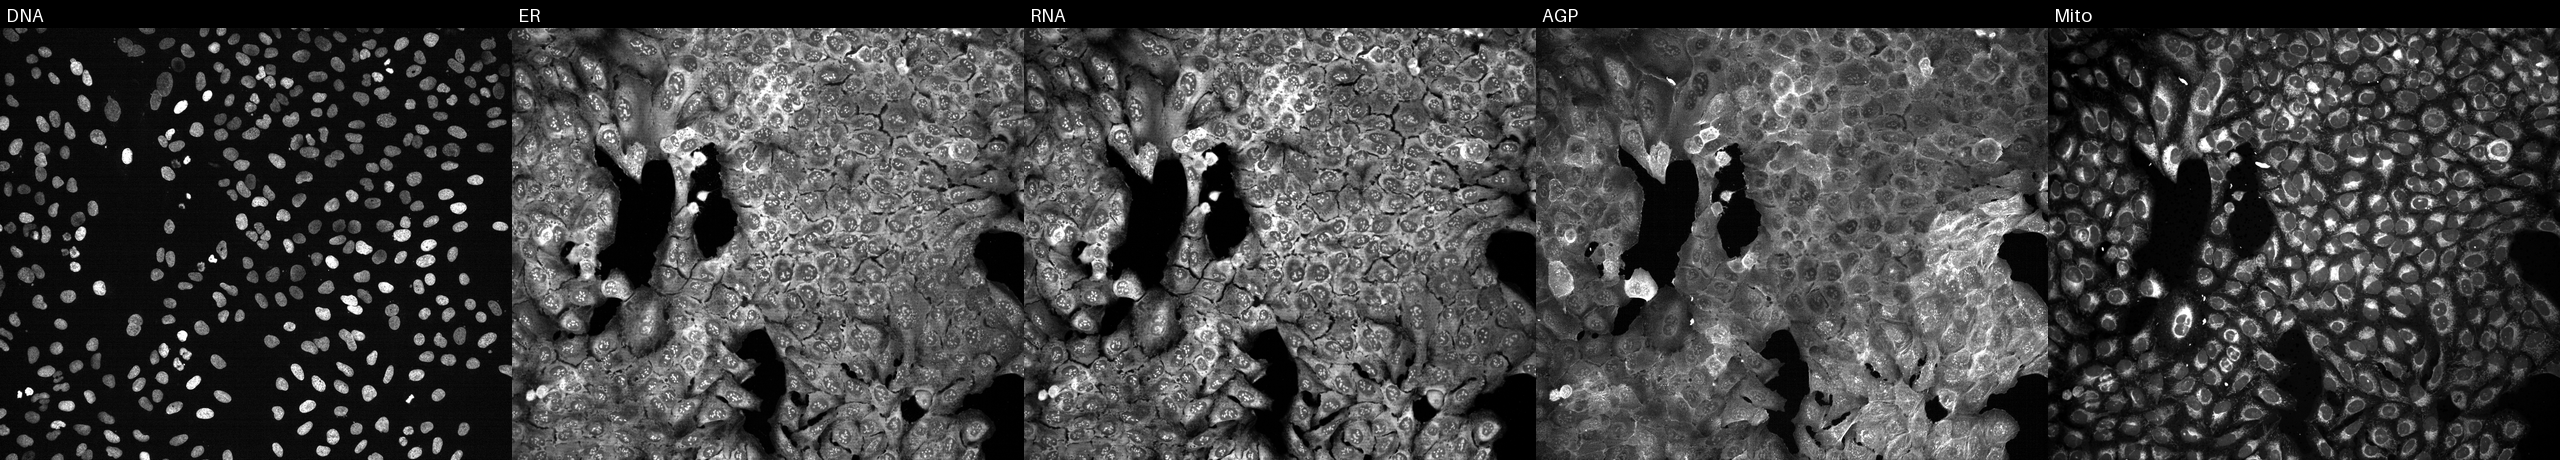
High-content fluorescence microscopy (Cell Painting). Cell line: U2OS. Perturbation: with RDH14 knocked out by CRISPR (JUMP id JCP2022_805888). The five panels, left to right, show DNA (nuclei); ER (endoplasmic reticulum); RNA (nucleoli and cytoplasmic RNA); AGP (actin cytoskeleton, Golgi, and plasma membrane); Mito (mitochondria).